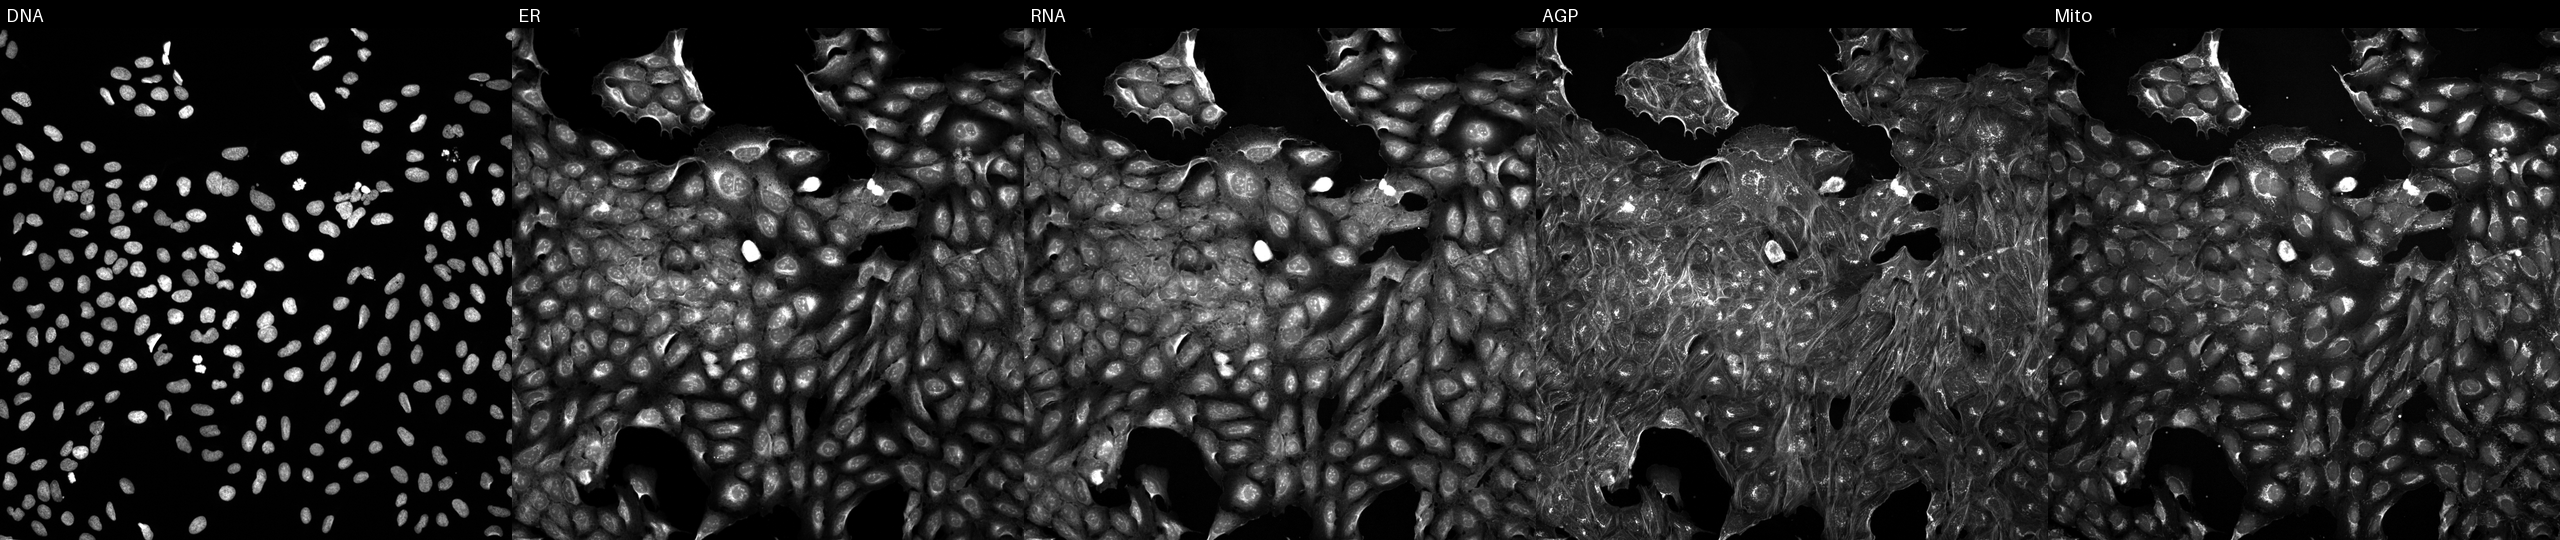
Five-channel Cell Painting image of U2OS cells exposed to a small-molecule compound (InChIKey UCAGLBKTLXCODC-UHFFFAOYSA-N) [SMILES: NS(=O)(=O)c1ccc(C(=O)O)cc1] (JUMP id JCP2022_088224). Panels show, left to right, DNA (nuclei); ER (endoplasmic reticulum); RNA (nucleoli and cytoplasmic RNA); AGP (actin cytoskeleton, Golgi, and plasma membrane); Mito (mitochondria). Source 5, plate ACPJUM051, well K03.